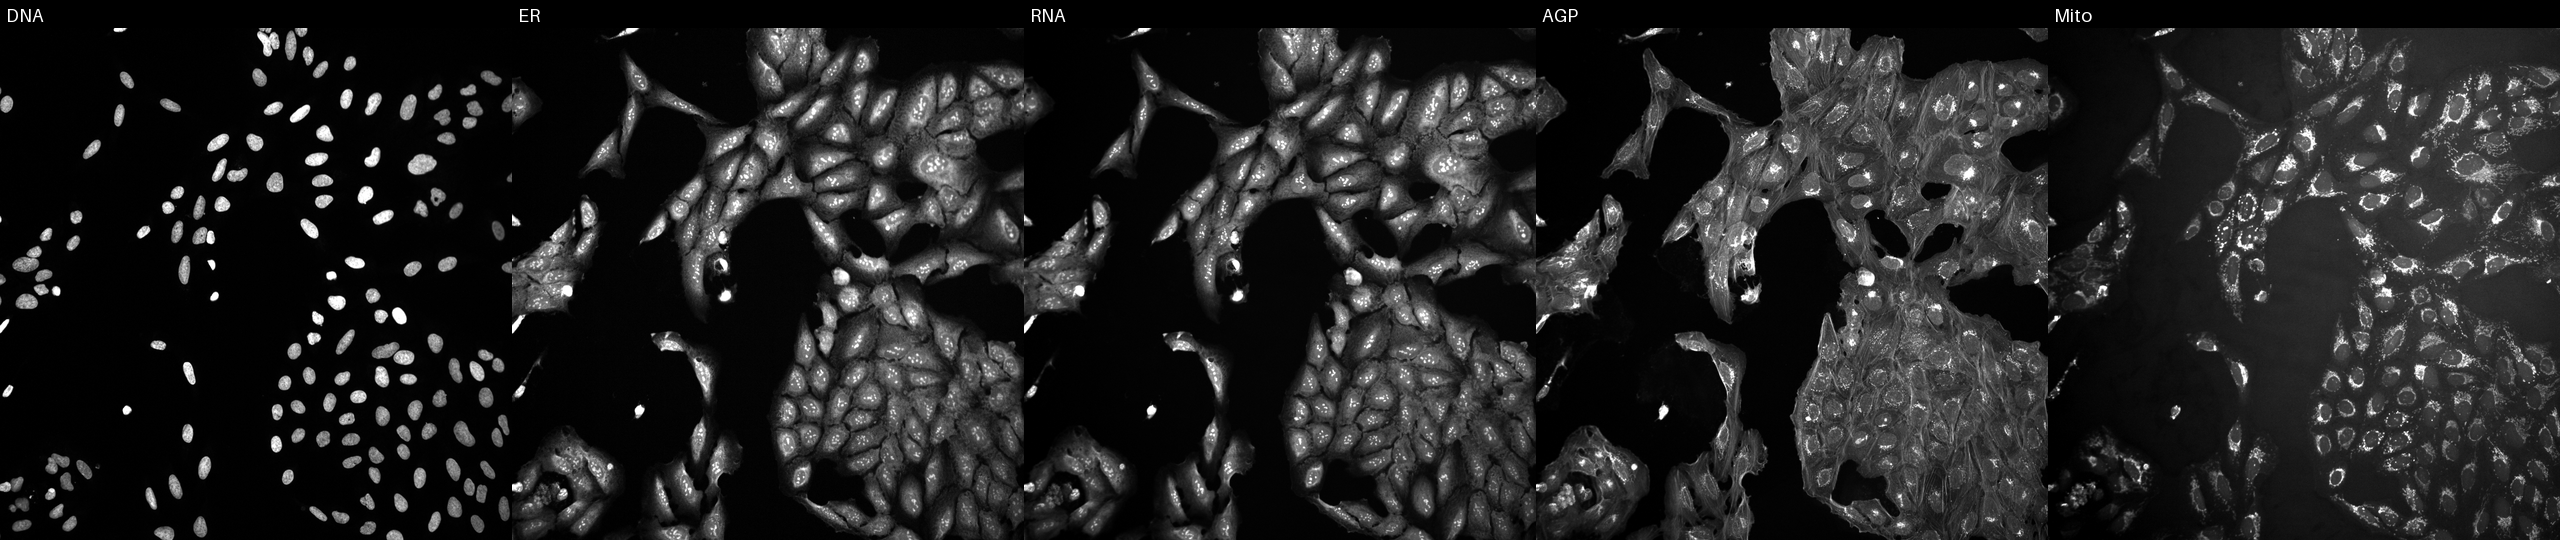
JUMP Cell Painting — COMPOUND plate. U2OS cells in an empty control well (no perturbation). Panels show, left to right, DNA (nuclei); ER (endoplasmic reticulum); RNA (nucleoli and cytoplasmic RNA); AGP (actin cytoskeleton, Golgi, and plasma membrane); Mito (mitochondria). Source 10, plate Dest210531-152149, well F18.